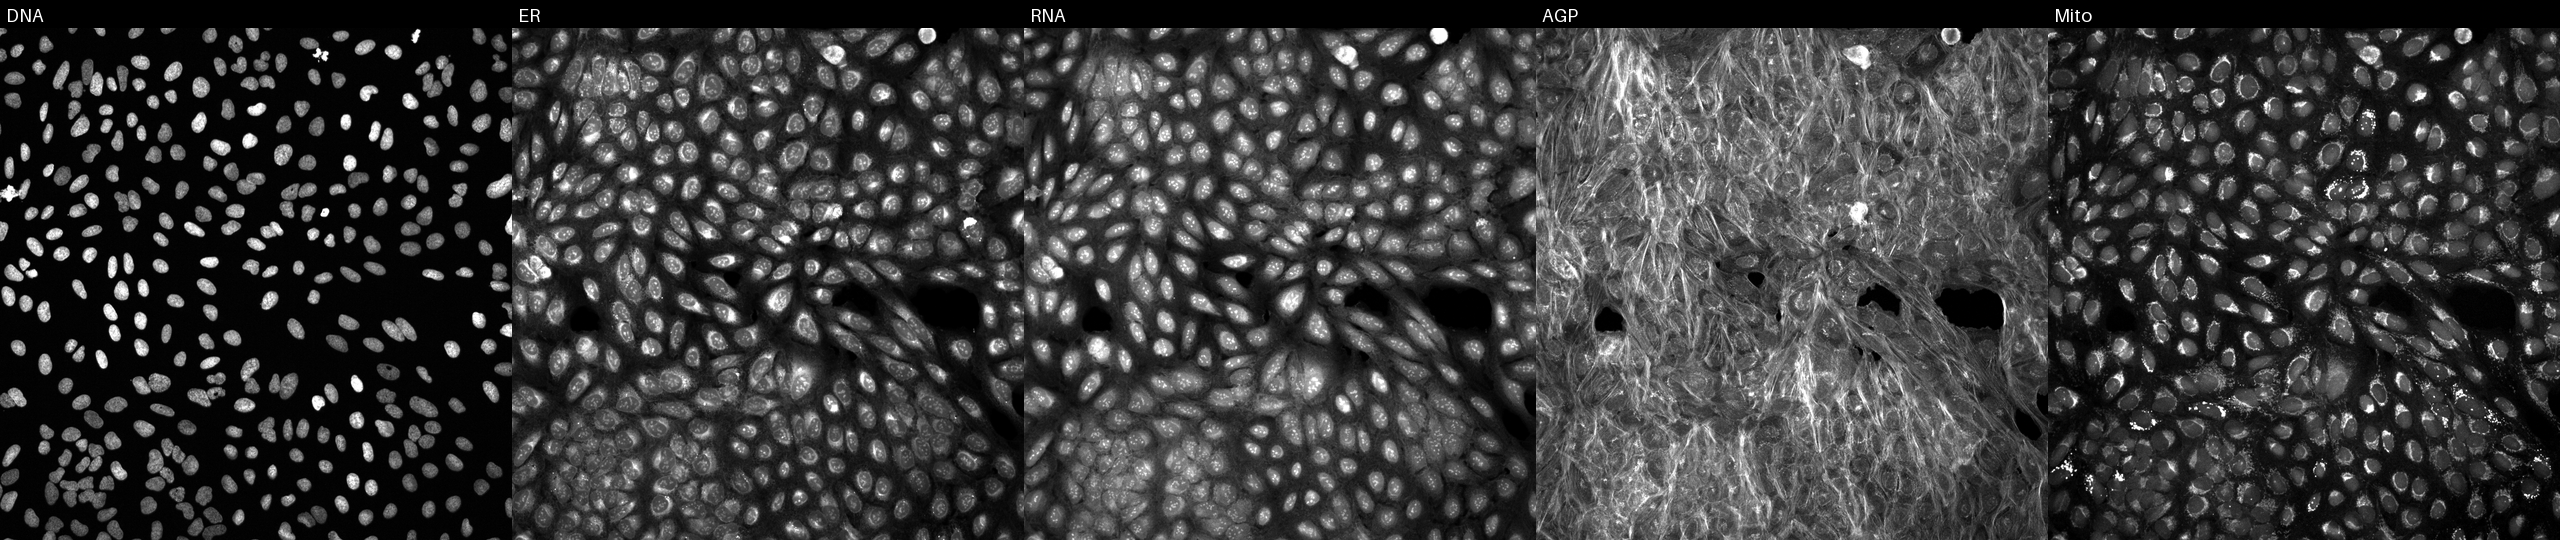
U2OS cells, Cell Painting assay, perturbed with a small-molecule compound (InChIKey JHDWDHPYXXHNBE-UHFFFAOYSA-N). Channels (left→right): DNA (nuclei); ER (endoplasmic reticulum); RNA (nucleoli and cytoplasmic RNA); AGP (actin cytoskeleton, Golgi, and plasma membrane); Mito (mitochondria). Each panel is percentile-stretched 16-bit fluorescence. Source 6, plate 110000293083, well P21.